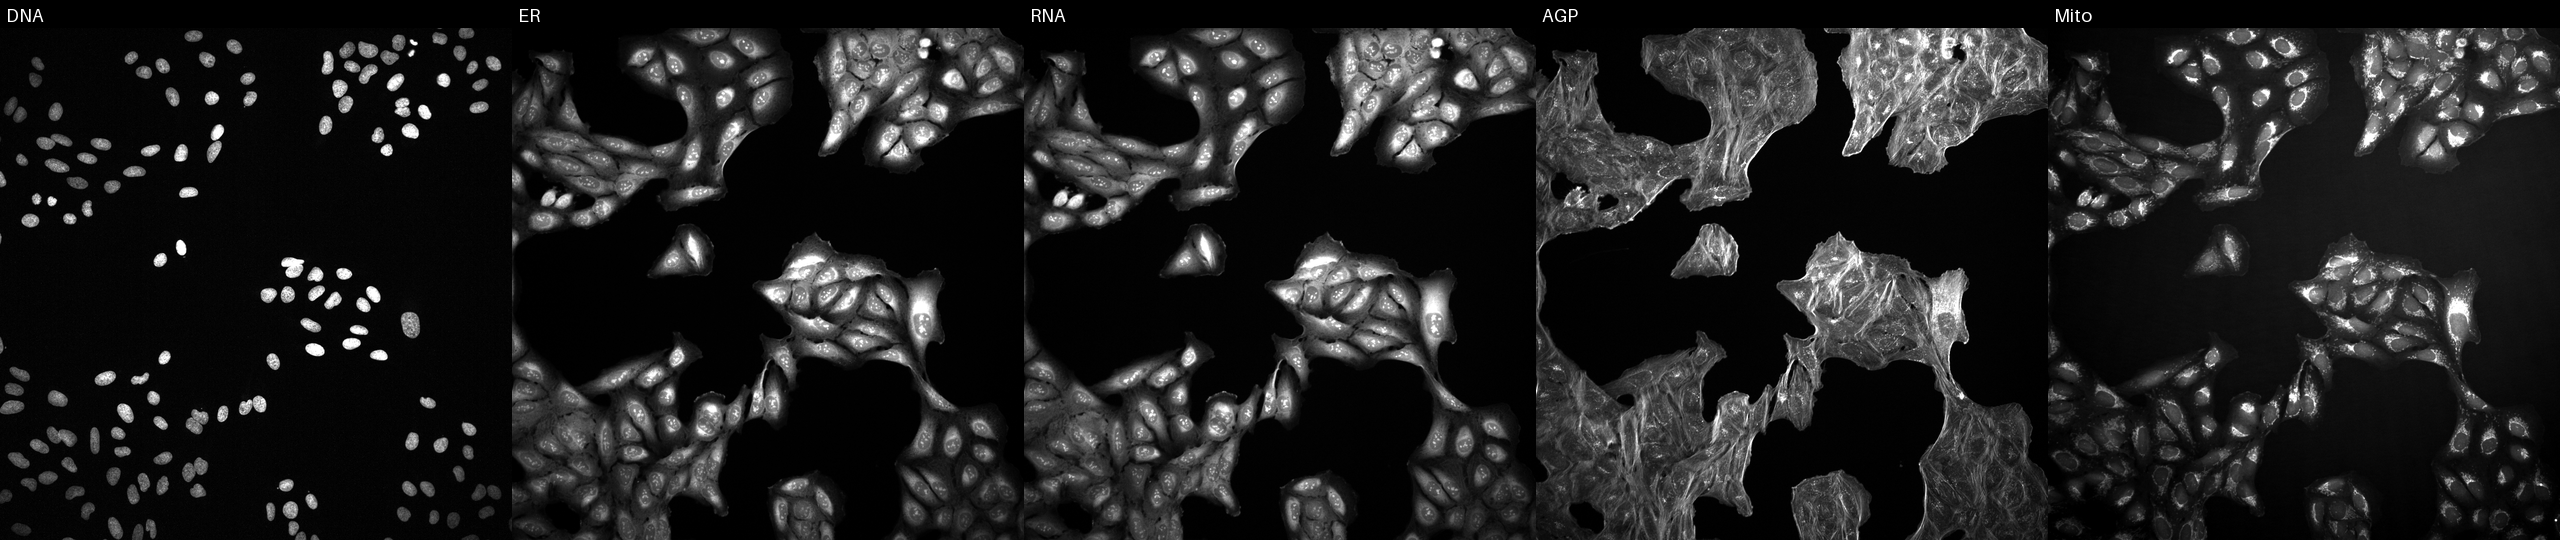
Panels show, left to right, DNA (nuclei); ER (endoplasmic reticulum); RNA (nucleoli and cytoplasmic RNA); AGP (actin cytoskeleton, Golgi, and plasma membrane); Mito (mitochondria). U2OS osteosarcoma cells exposed to a small-molecule compound (InChIKey ULYONBAOIMCNEH-UHFFFAOYSA-N). Cell Painting assay, JUMP-CP dataset.